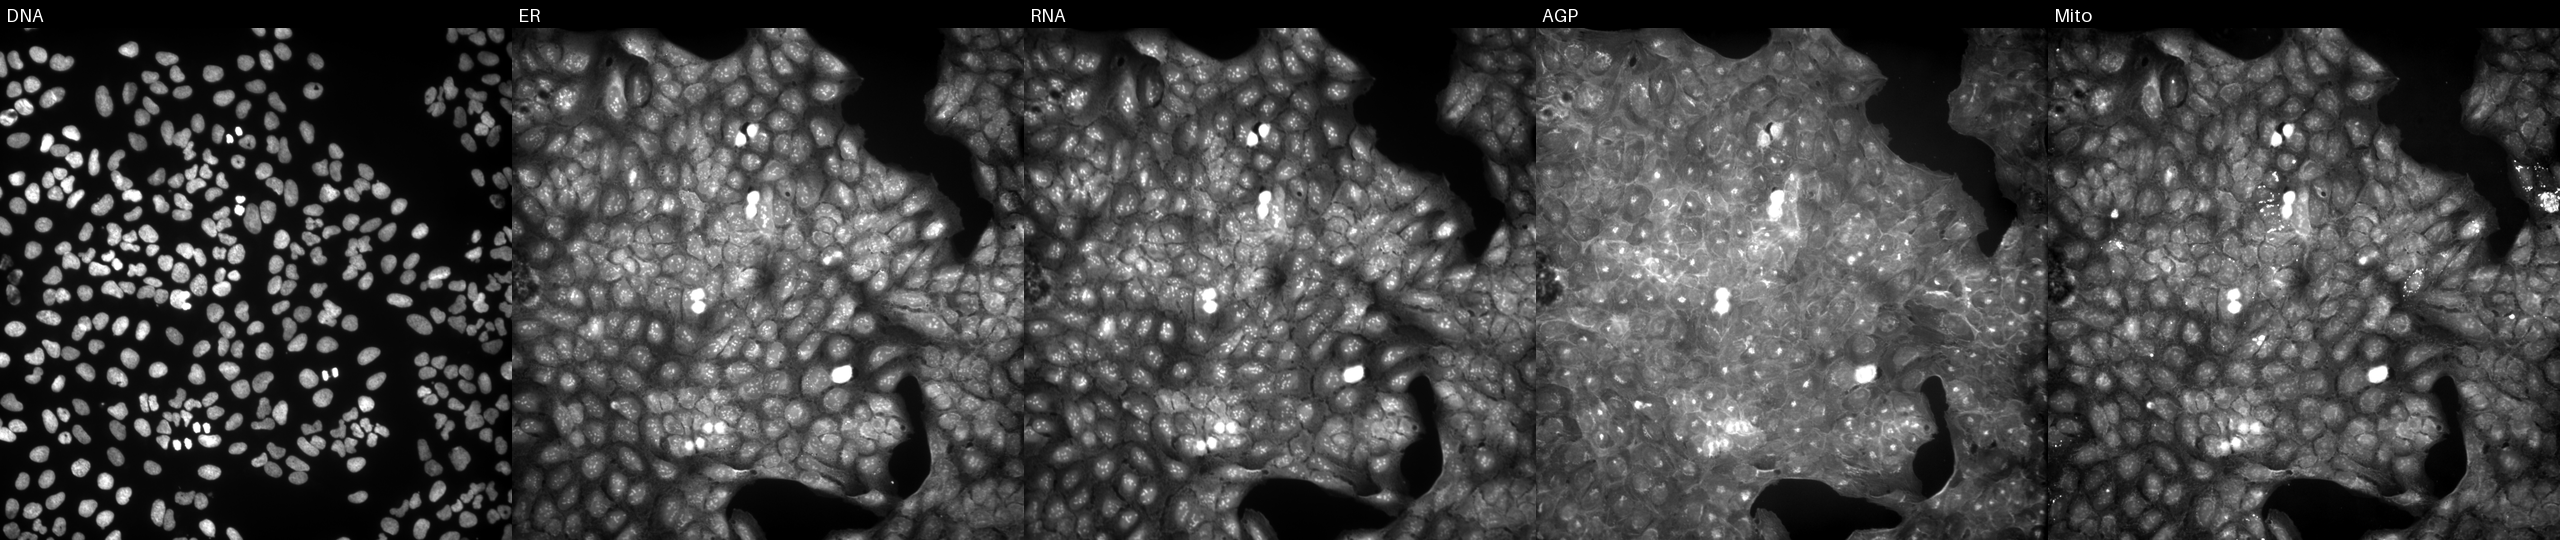
Panels show, left to right, Hoechst 33342, concanavalin A, SYTO 14, phalloidin and WGA, MitoTracker. U2OS osteosarcoma cells treated with DMSO vehicle only (negative control). Cell Painting assay, JUMP-CP dataset.